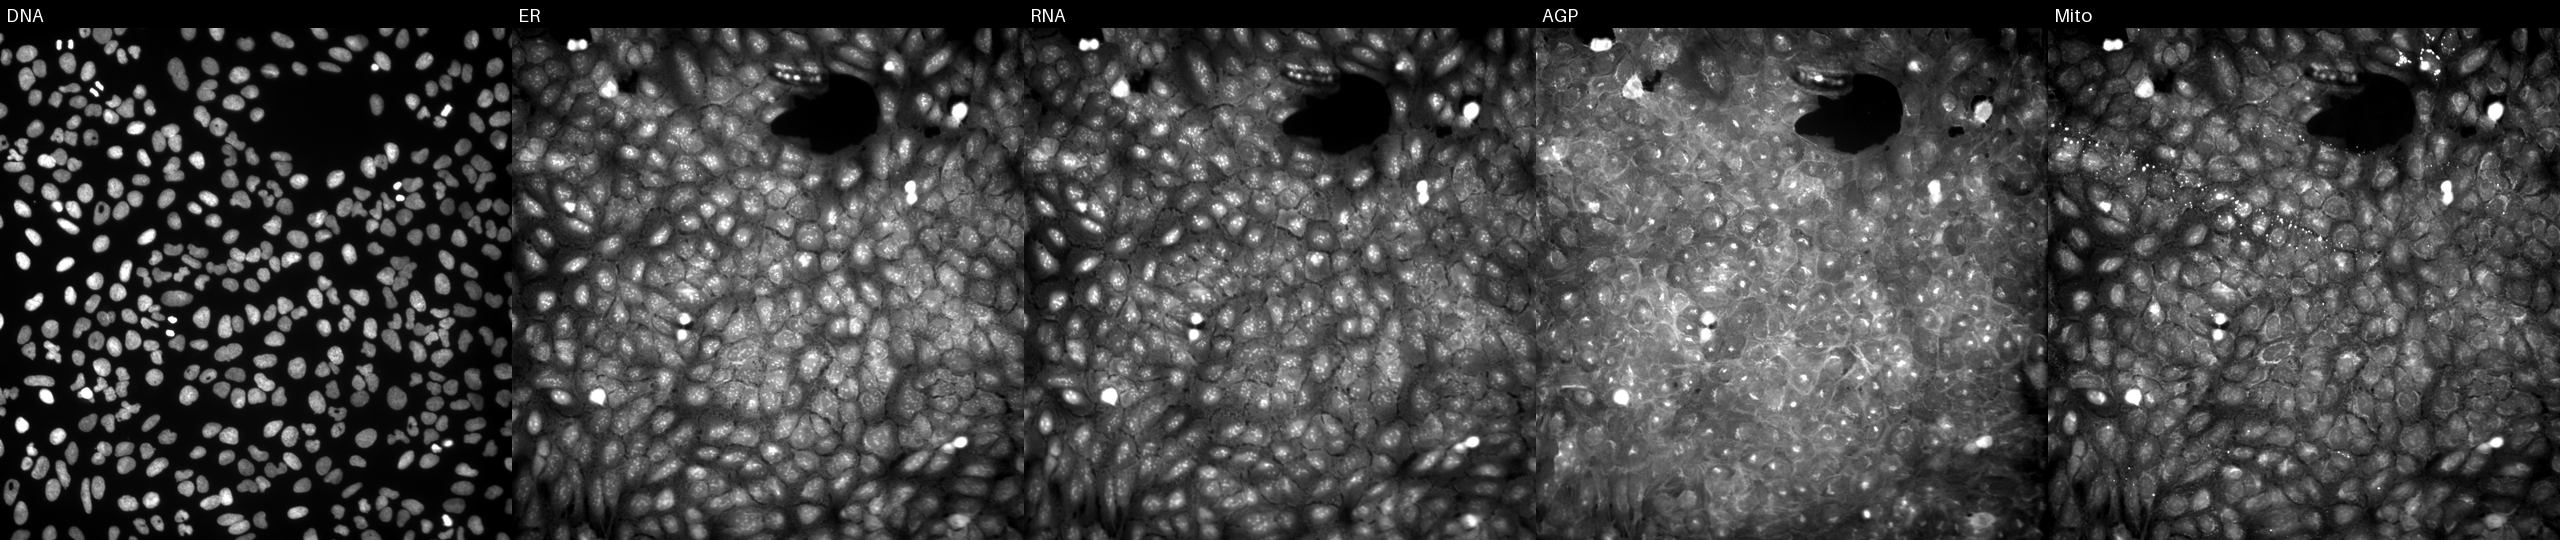
U2OS cells, Cell Painting assay, exposed to a small-molecule compound (InChIKey ZHONKXNEXKRGRA-UHFFFAOYSA-N) [SMILES: CCCCCOc1ccc(C=Cc2c([N+](=O)[O-])c(=O)n(C)c(=O)n2C)cc1] (JUMP id JCP2022_113363). Channels (left→right): DNA (nuclei); ER (endoplasmic reticulum); RNA (nucleoli and cytoplasmic RNA); AGP (actin cytoskeleton, Golgi, and plasma membrane); Mito (mitochondria). Each panel is percentile-stretched 16-bit fluorescence.